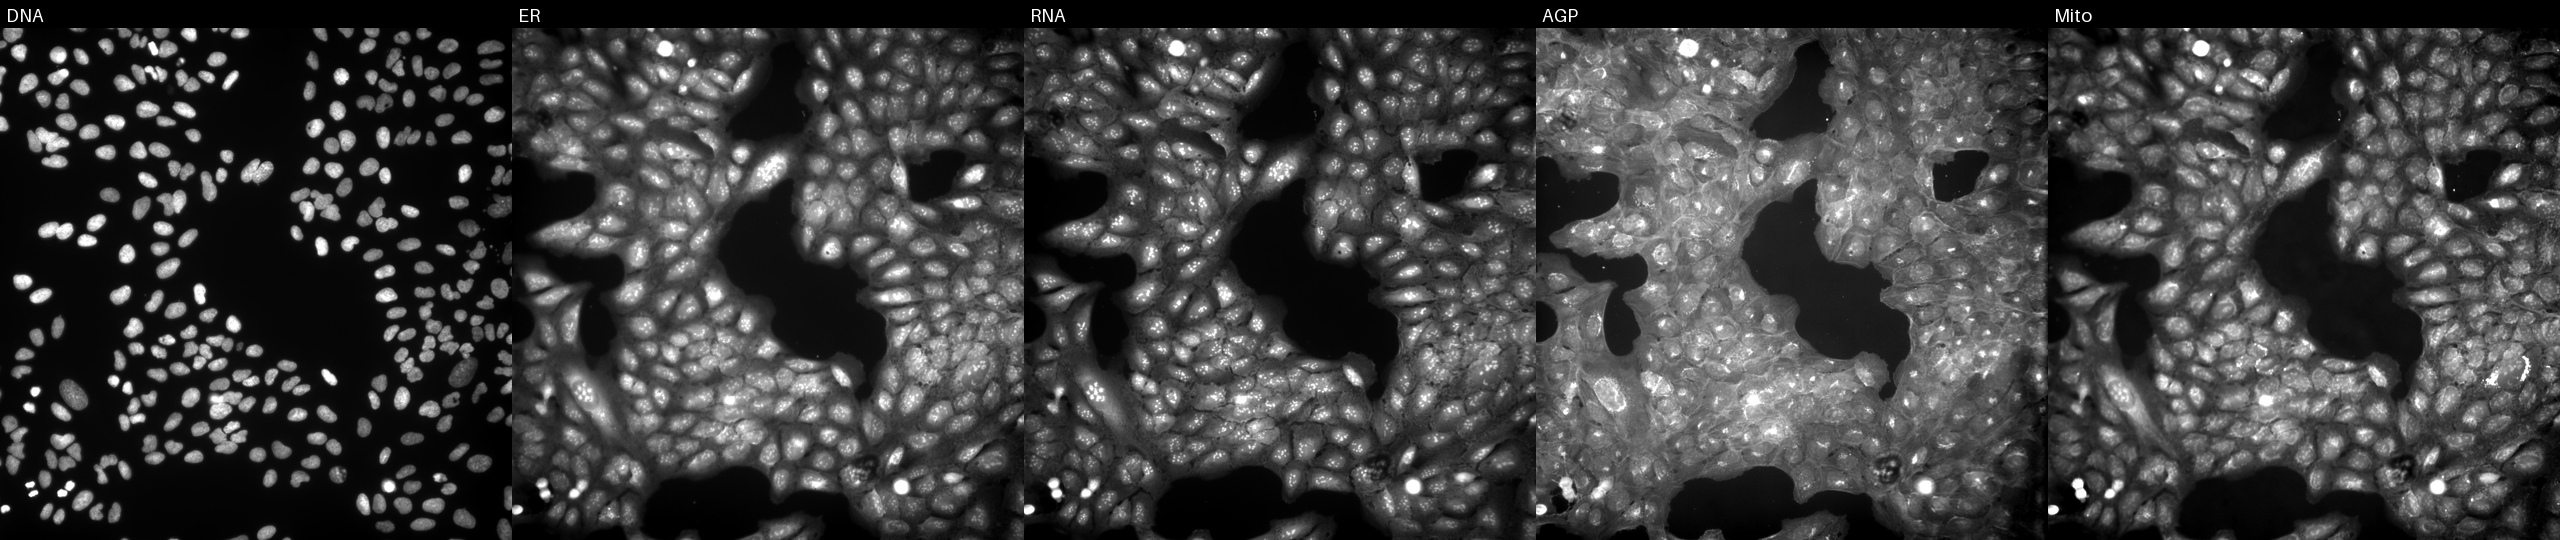
The five panels, left to right, show DNA (nuclei); ER (endoplasmic reticulum); RNA (nucleoli and cytoplasmic RNA); AGP (actin cytoskeleton, Golgi, and plasma membrane); Mito (mitochondria). U2OS osteosarcoma cells perturbed with a small-molecule compound (InChIKey KJANIKKAWFJQQA-UHFFFAOYSA-N). Cell Painting assay, JUMP-CP dataset.